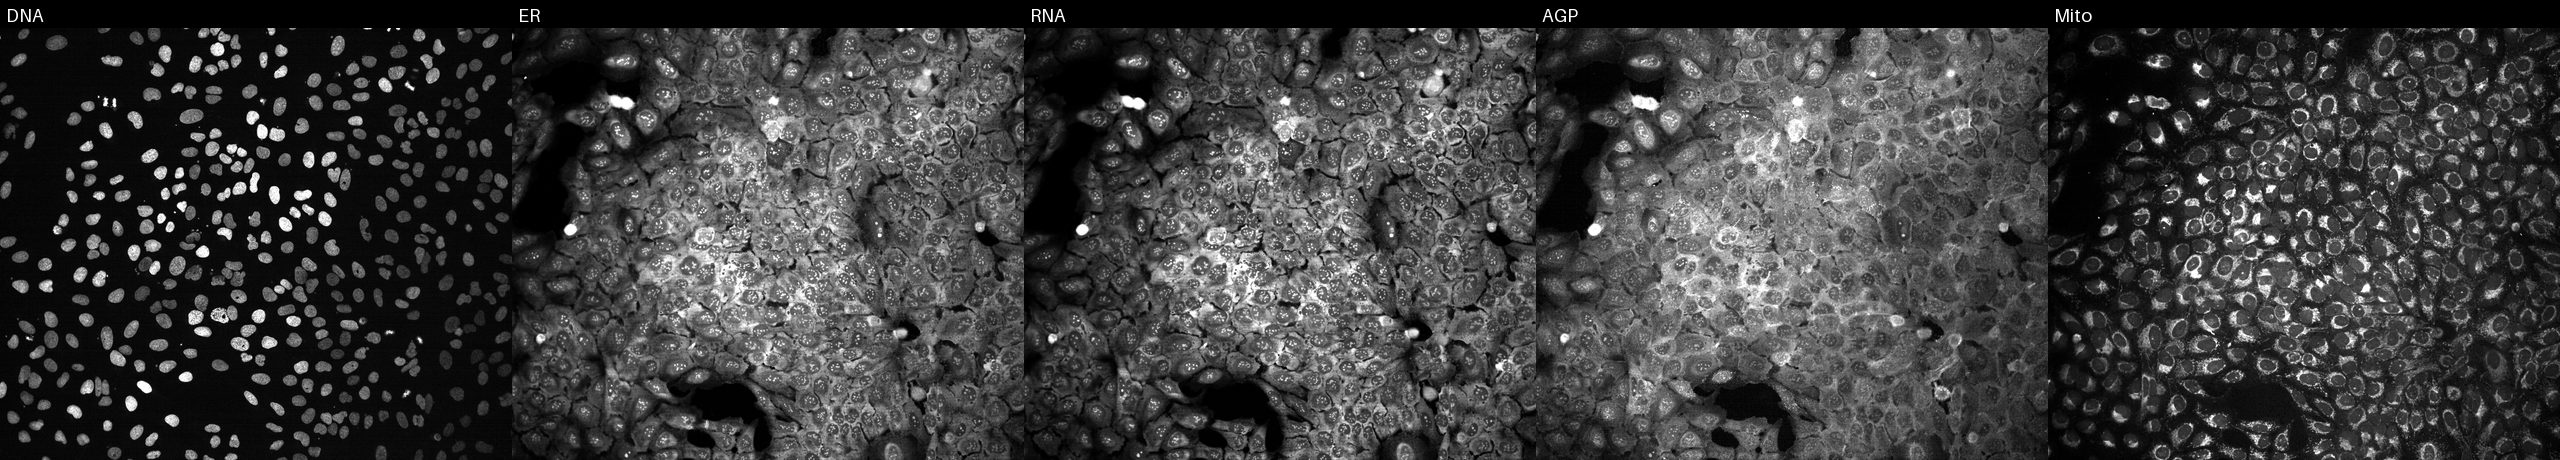
This image strip shows the five Cell Painting channels for a single field of U2OS cells following CRISPR knockout of NMNAT2. Panels show, left to right, DNA, ER, RNA, AGP, and Mito.